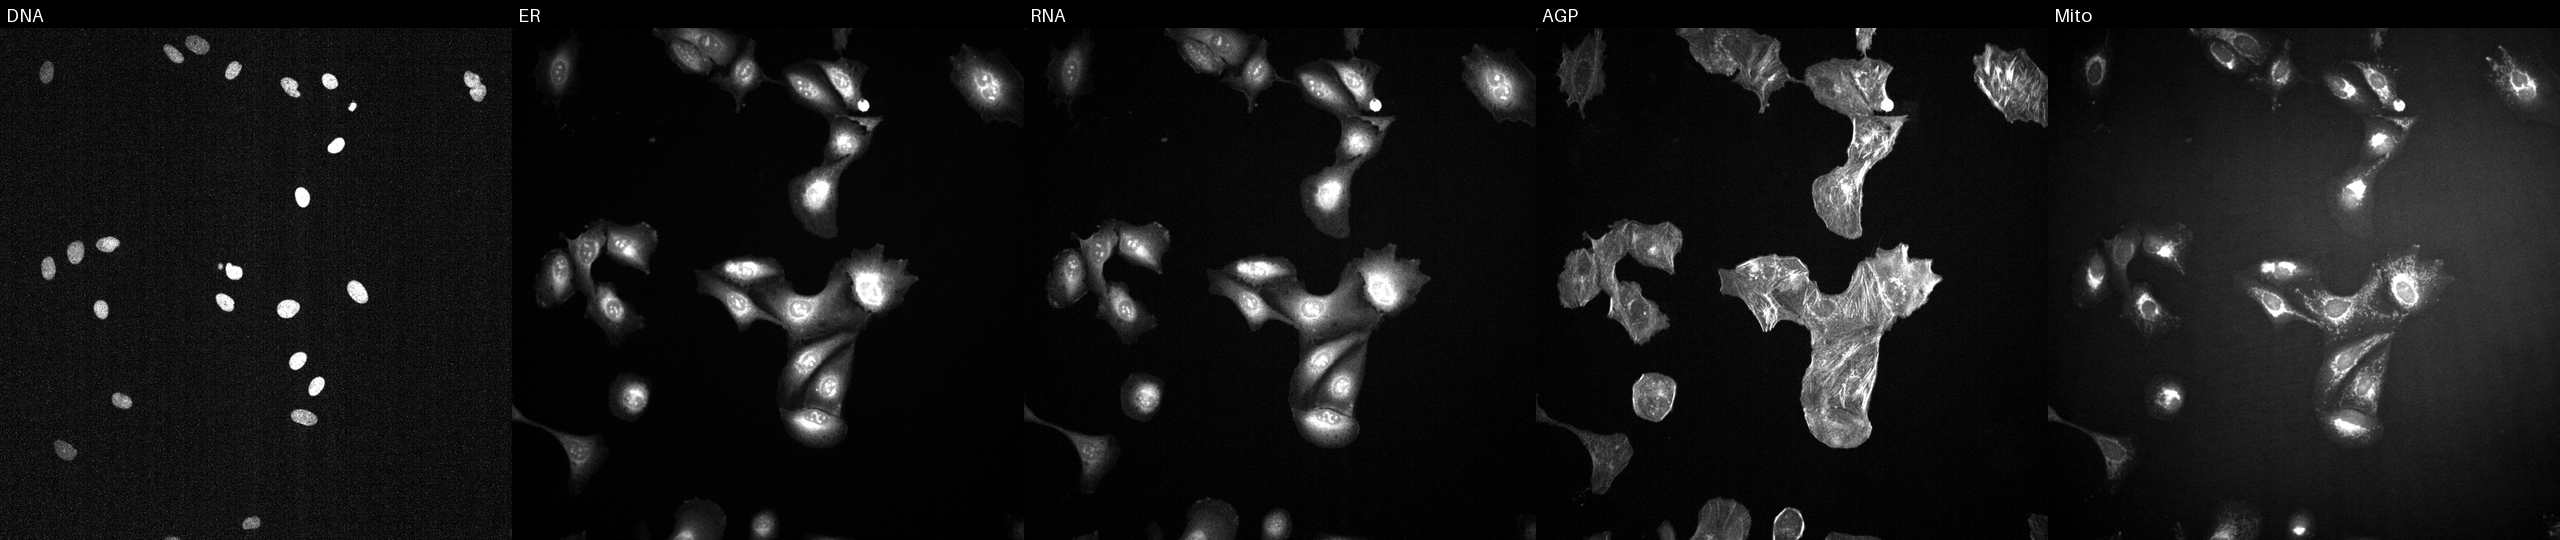
High-content fluorescence microscopy (Cell Painting). Cell line: U2OS. Perturbation: perturbed with a small-molecule compound (InChIKey GQXSULRYFDAMOO-UHFFFAOYSA-N) [SMILES: CN(c1ccccc1CN=c1[nH]c(=Nc2ccc3[nH]c(O)cc3c2)[nH]cc1C(F)(F)F)S(C)(=O)=O] (JUMP id JCP2022_027206). Channels (left→right): DNA (nuclei); ER (endoplasmic reticulum); RNA (nucleoli and cytoplasmic RNA); AGP (actin cytoskeleton, Golgi, and plasma membrane); Mito (mitochondria). Source 2, plate 1053599503, well G06.